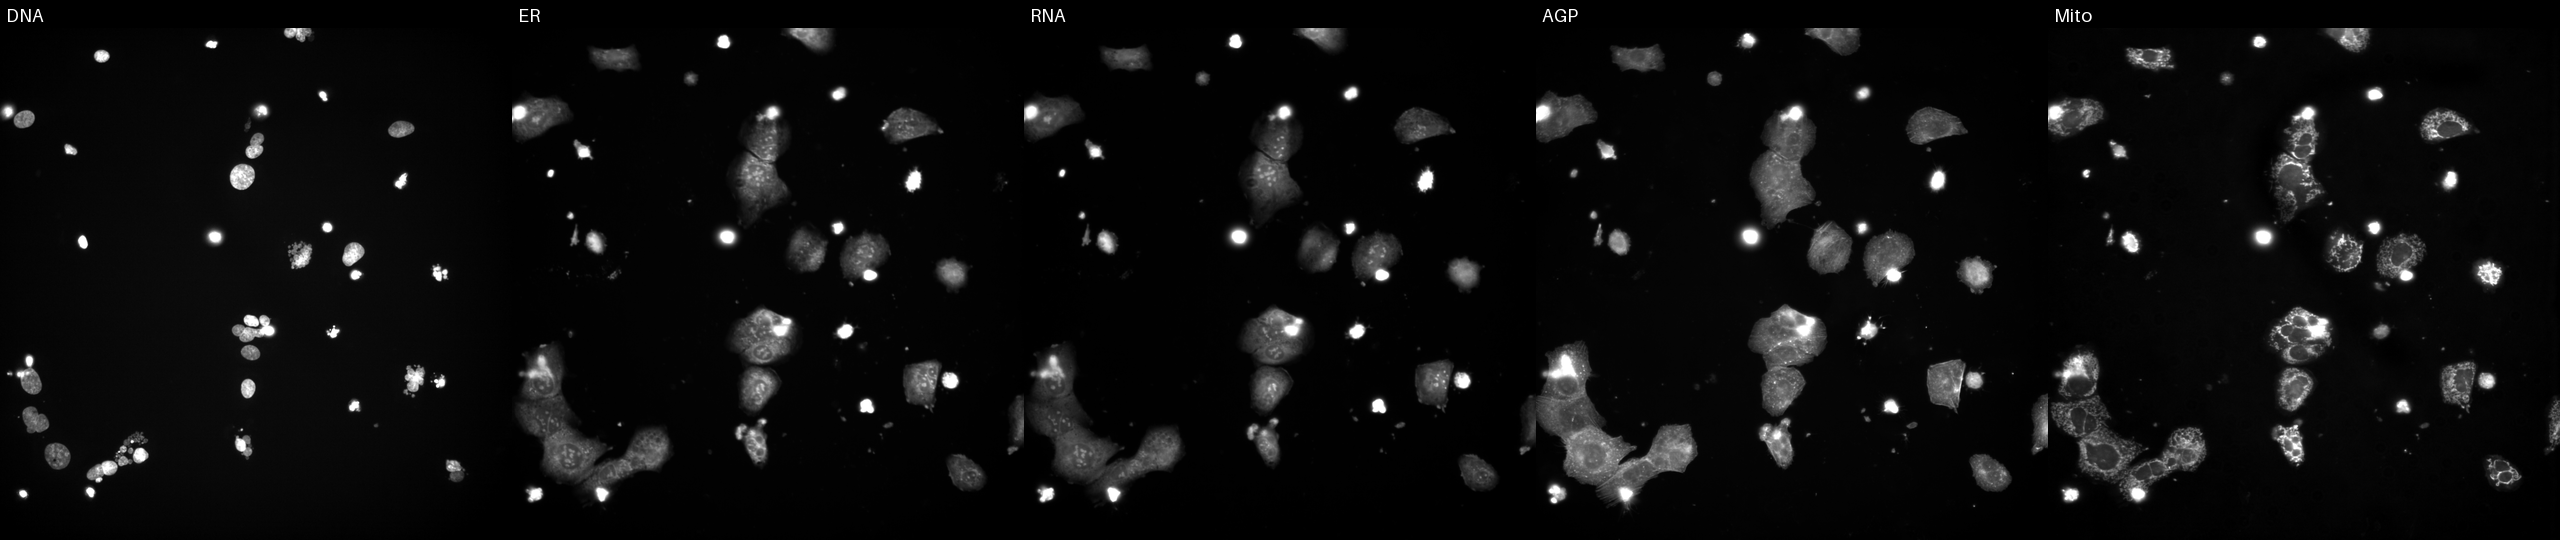
High-content fluorescence microscopy (Cell Painting). Cell line: U2OS. Perturbation: perturbed with a small-molecule compound (InChIKey MTJHLONVHHPNSI-UHFFFAOYSA-N). From left to right: Hoechst 33342, concanavalin A, SYTO 14, phalloidin and WGA, MitoTracker. Source 3, plate JCPQC053, well F10.